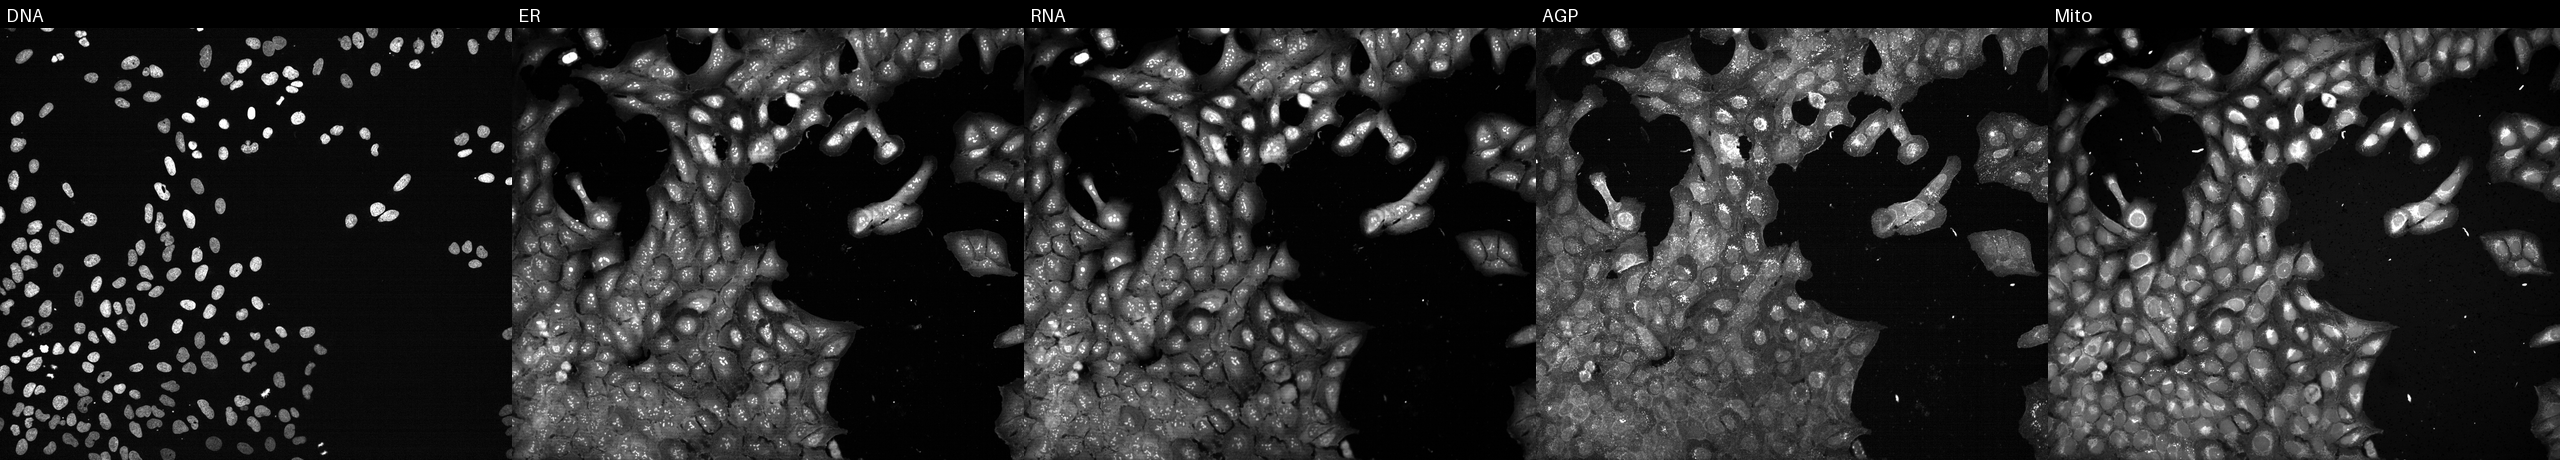
High-content fluorescence microscopy (Cell Painting). Cell line: U2OS. Perturbation: with ADH1C knocked out by CRISPR. Channels (left→right): DNA, ER, RNA, AGP, and Mito. Source 13, plate CP-CC9-R1-01, well M17.